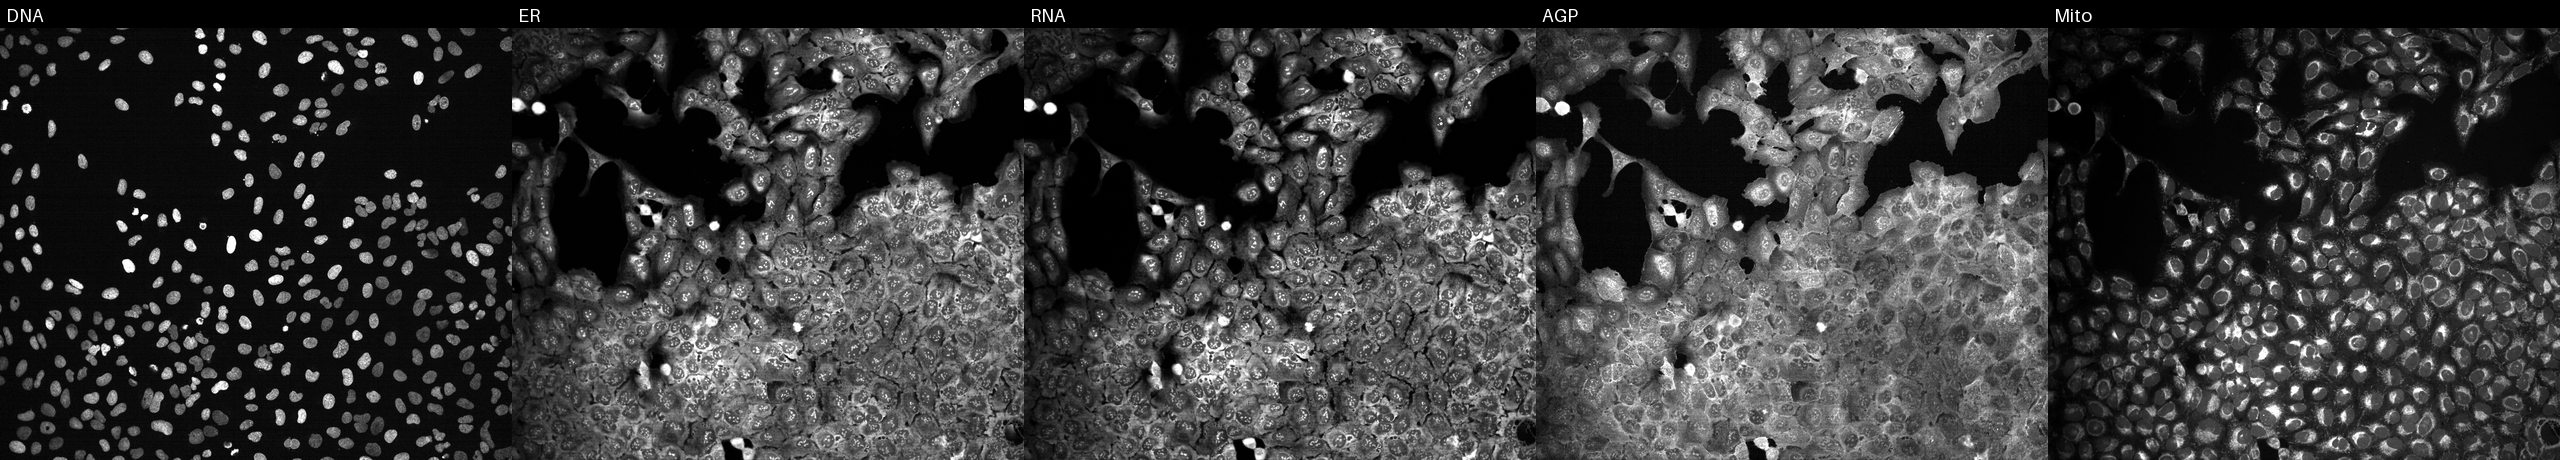
Five-channel Cell Painting image of U2OS cells with a non-targeting CRISPR guide (negative control). Panels show, left to right, DNA (nuclei); ER (endoplasmic reticulum); RNA (nucleoli and cytoplasmic RNA); AGP (actin cytoskeleton, Golgi, and plasma membrane); Mito (mitochondria).